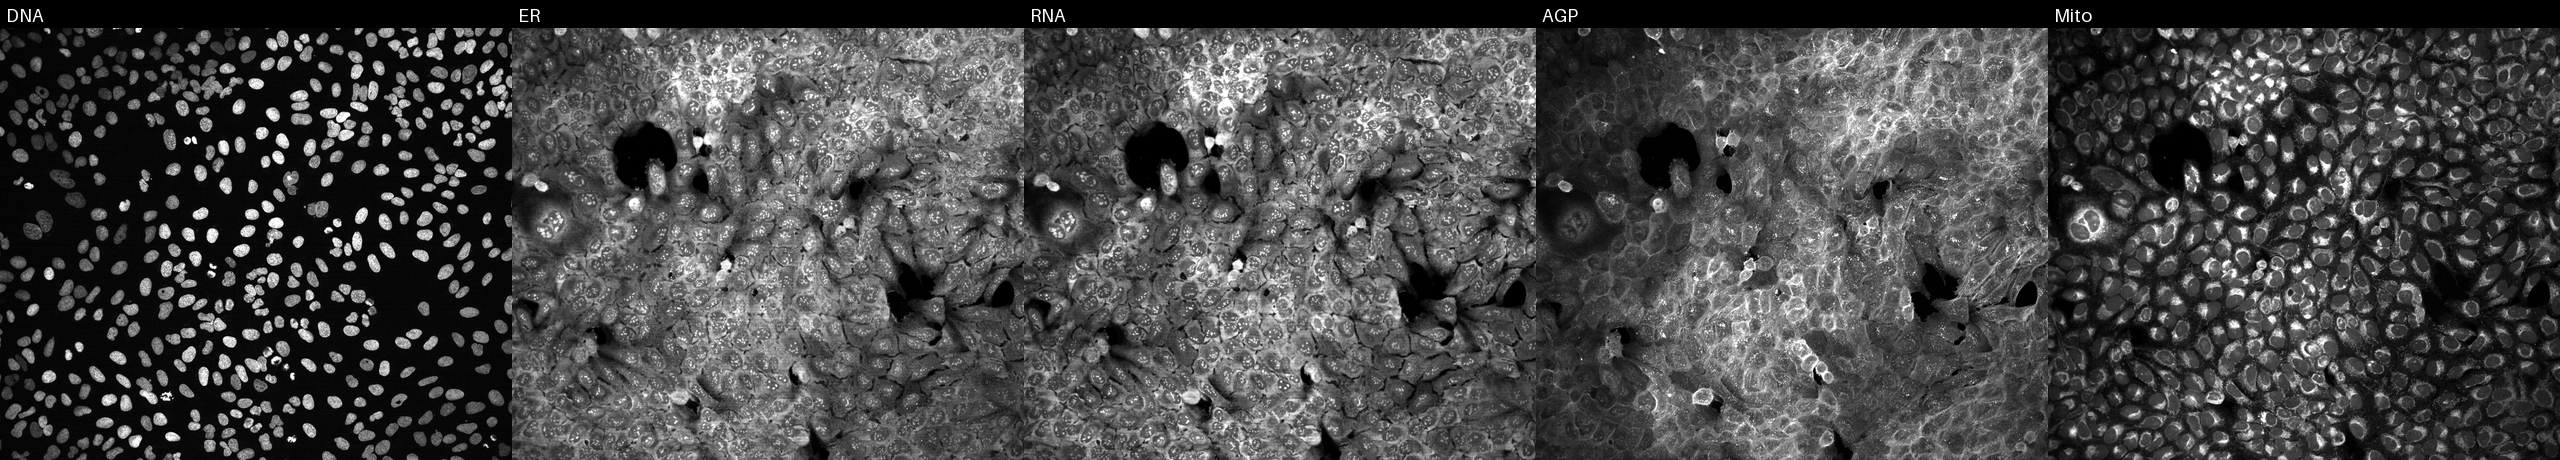
Five-channel Cell Painting image of U2OS cells with no CRISPR guide (negative control) (JUMP id JCP2022_800001). The five panels, left to right, show Hoechst 33342, concanavalin A, SYTO 14, phalloidin and WGA, MitoTracker. Source 13, plate CP-CC9-R6-19, well M23.